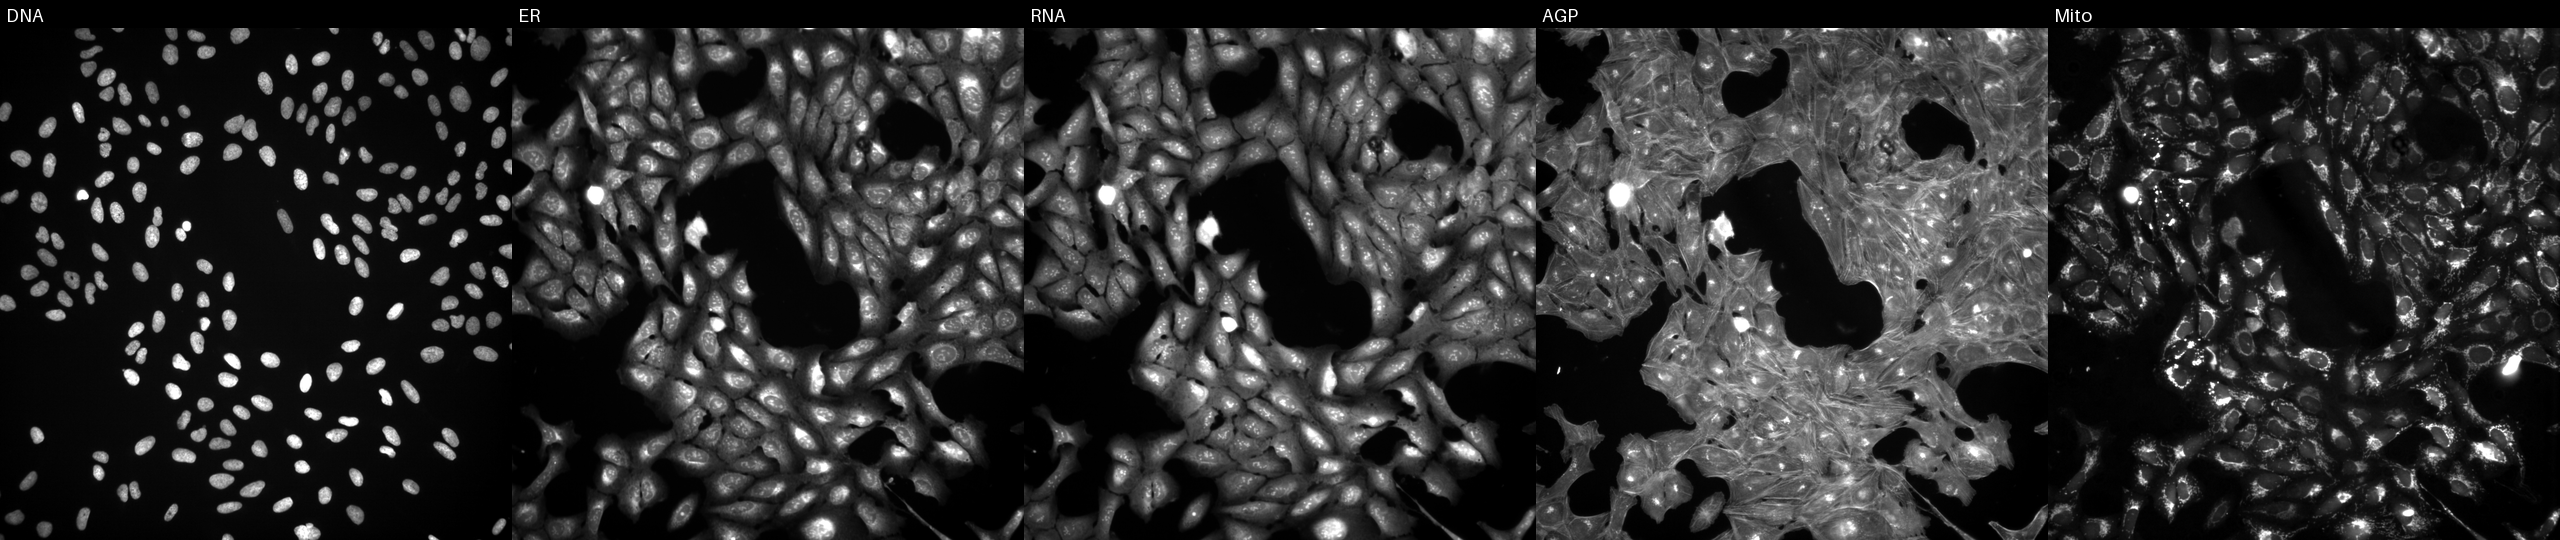
Channels (left→right): Hoechst 33342, concanavalin A, SYTO 14, phalloidin and WGA, MitoTracker. U2OS osteosarcoma cells exposed to a small-molecule compound (InChIKey JDVVGAQPNNXQDW-UHFFFAOYSA-N). Cell Painting assay, JUMP-CP dataset. Source 3, plate JCPQC053, well N21.